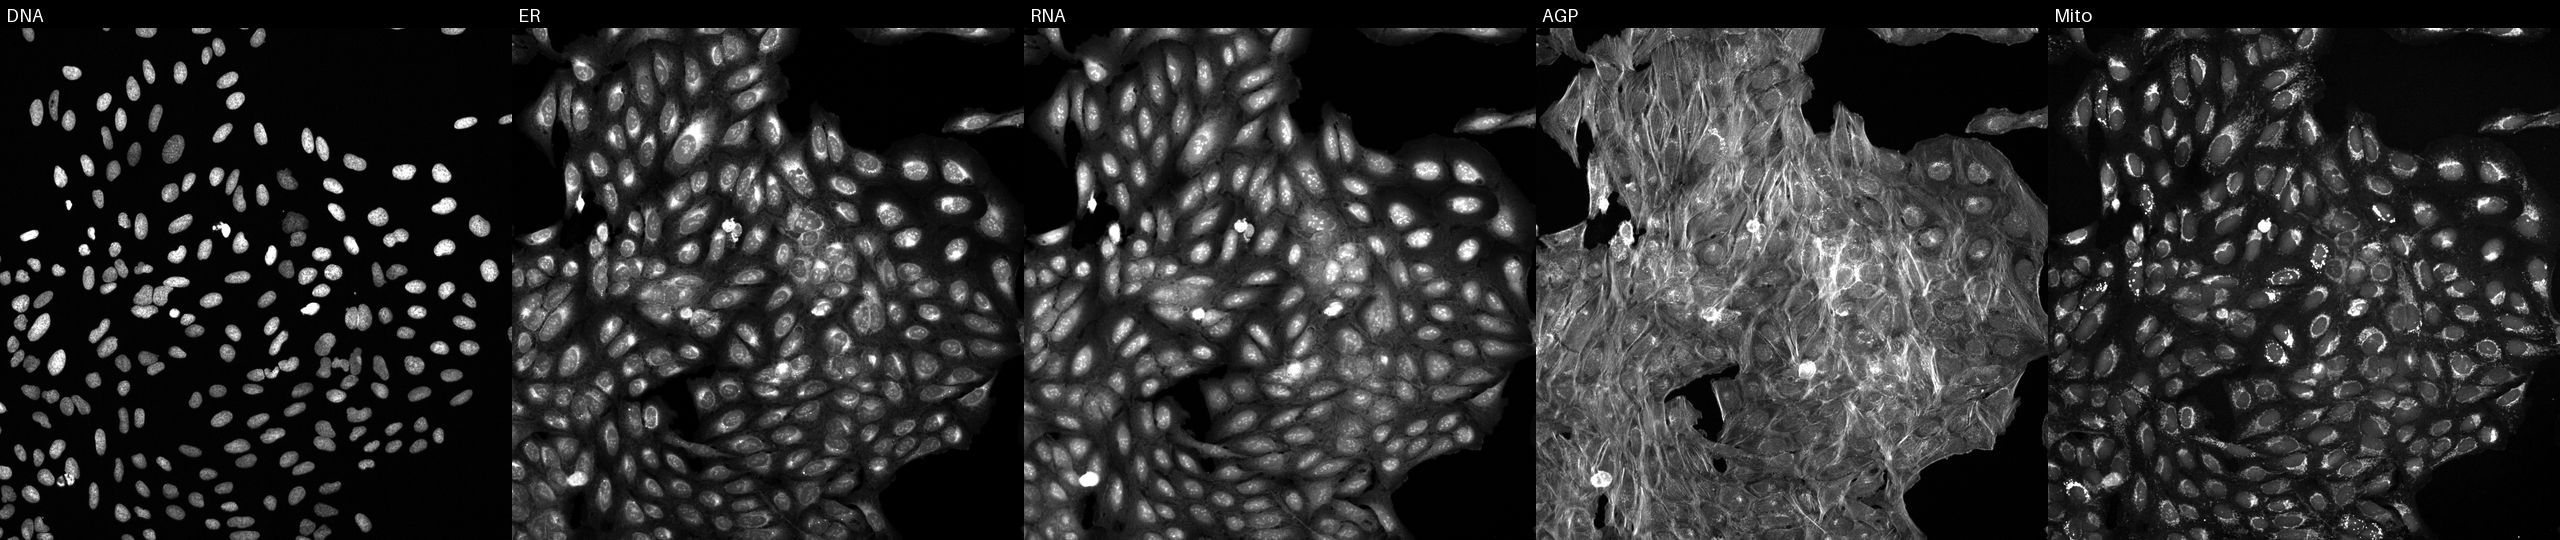
JUMP Cell Painting — COMPOUND plate. U2OS cells exposed to a small-molecule compound (InChIKey CCGPEOXYNJWOMA-UHFFFAOYSA-N) [SMILES: O=C(N=c1[nH]cnc2c1CCC2)C1CCN(S(=O)(=O)c2cccs2)CC1] (JUMP id JCP2022_010182). Channels (left→right): Hoechst 33342, concanavalin A, SYTO 14, phalloidin and WGA, MitoTracker. Source 6, plate 110000293083, well B14.